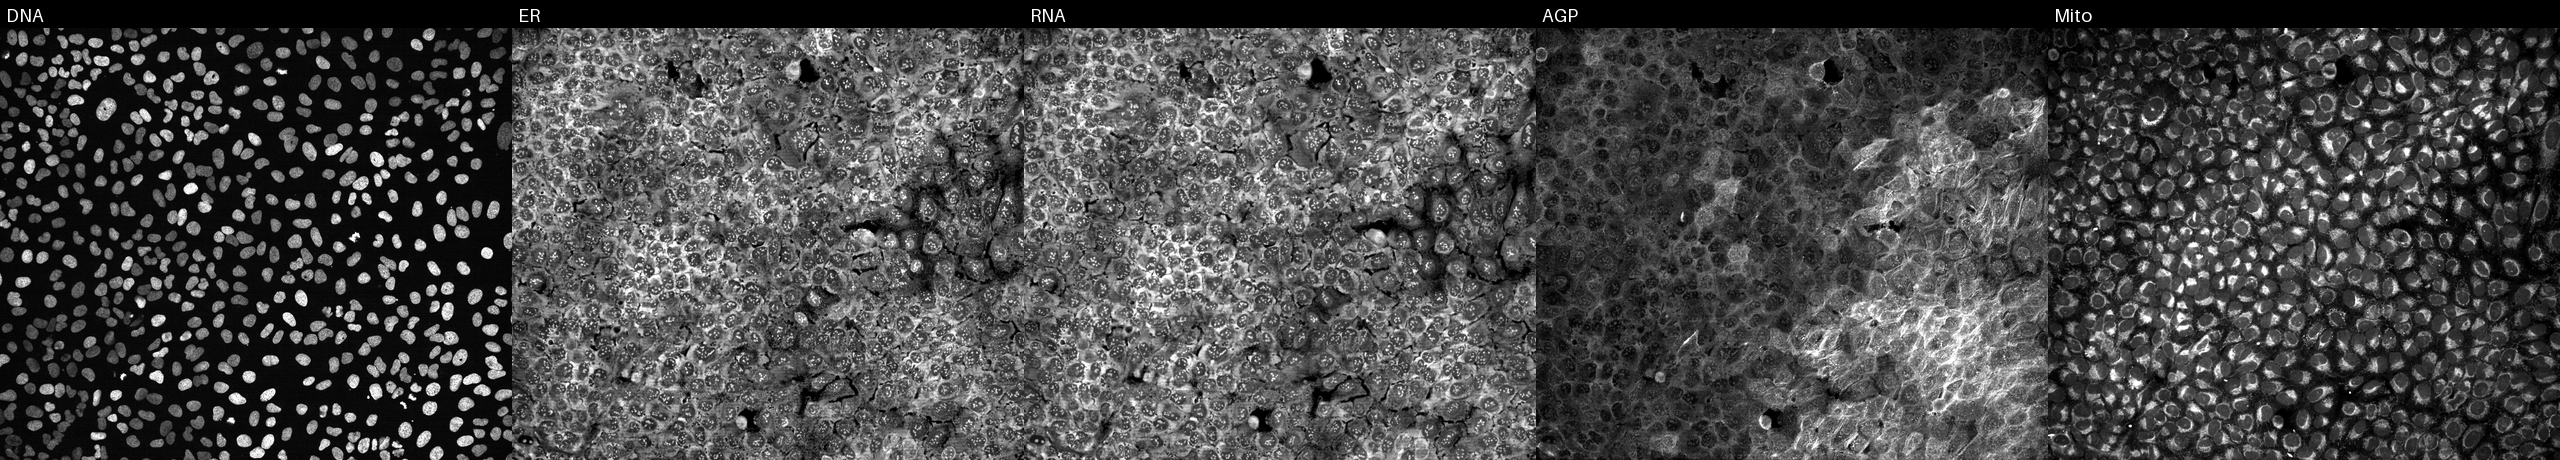
U2OS cells, Cell Painting assay, with no CRISPR guide (negative control). The five panels, left to right, show Hoechst 33342, concanavalin A, SYTO 14, phalloidin and WGA, MitoTracker. Each panel is percentile-stretched 16-bit fluorescence.